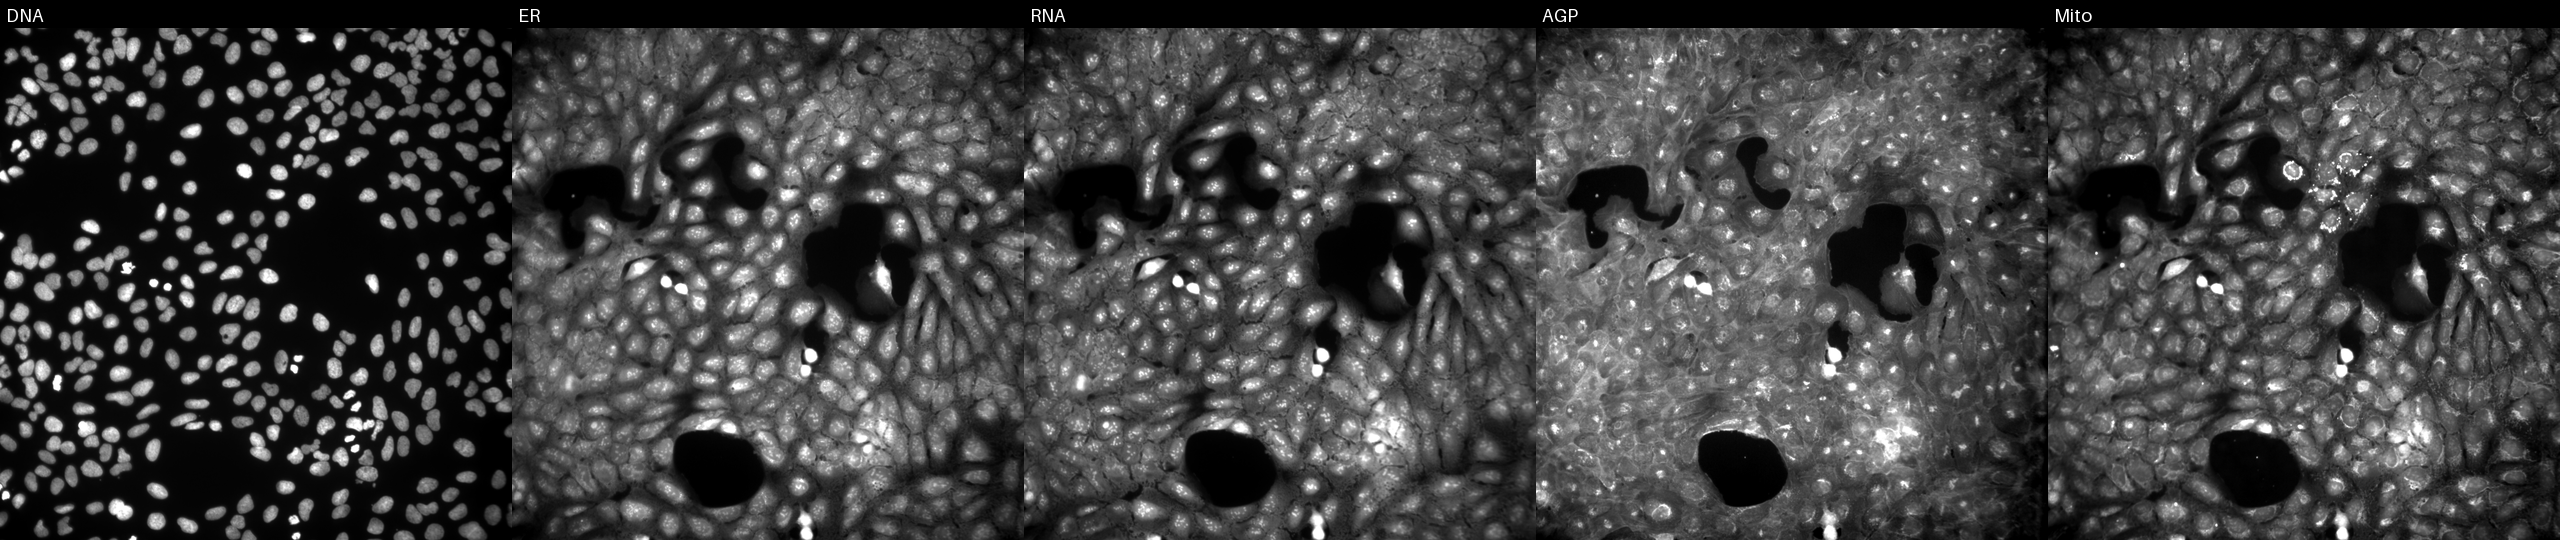
High-content fluorescence microscopy (Cell Painting). Cell line: U2OS. Perturbation: treated with a small-molecule compound (InChIKey JDDYWRZEGDOCSH-UHFFFAOYSA-N) (JUMP id JCP2022_039008). Channels (left→right): DNA, ER, RNA, AGP, and Mito.